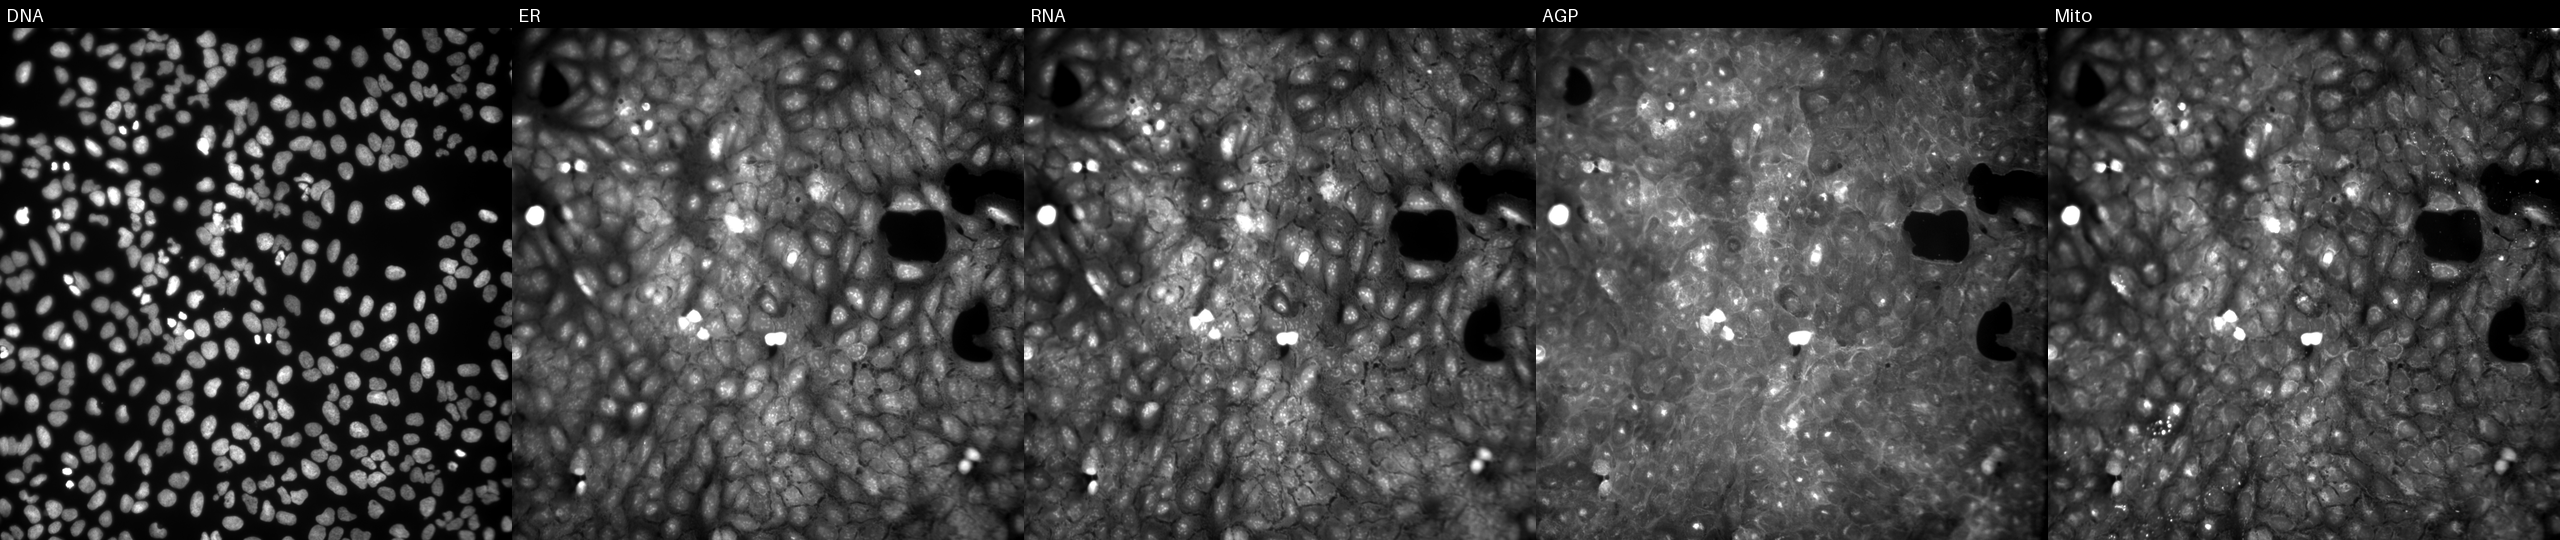
This image strip shows the five Cell Painting channels for a single field of U2OS cells treated with DMSO vehicle only (negative control). Panels show, left to right, Hoechst 33342, concanavalin A, SYTO 14, phalloidin and WGA, MitoTracker.